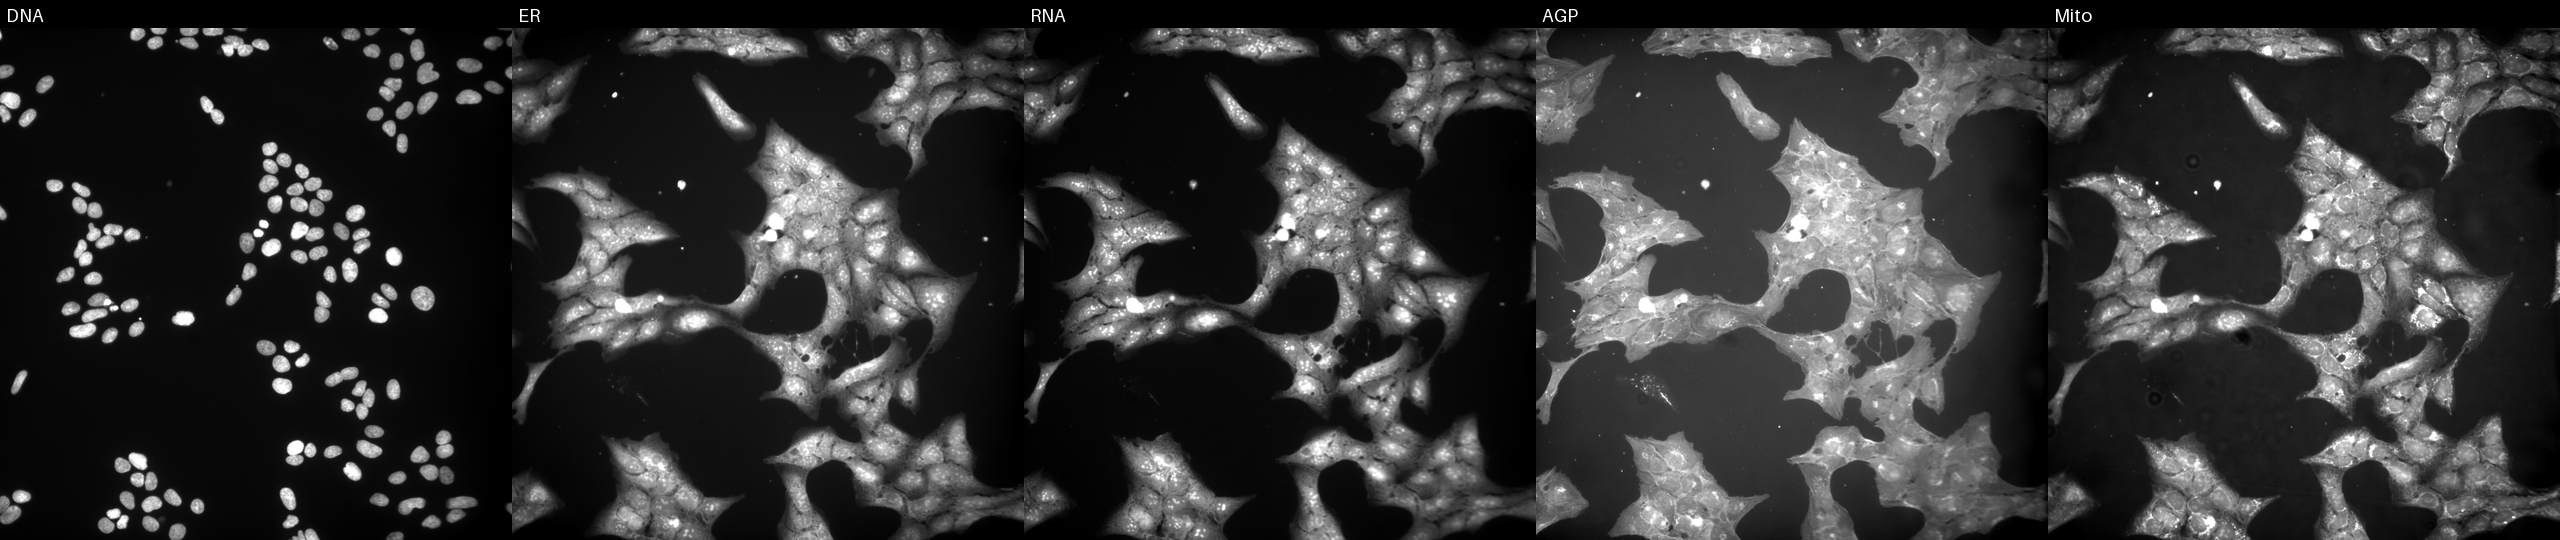
U2OS cells, Cell Painting assay, exposed to a small-molecule compound (InChIKey KASKIBRSGKFFHB-UHFFFAOYSA-N) (JUMP id JCP2022_043340). From left to right: DNA, ER, RNA, AGP, and Mito. Each panel is percentile-stretched 16-bit fluorescence.